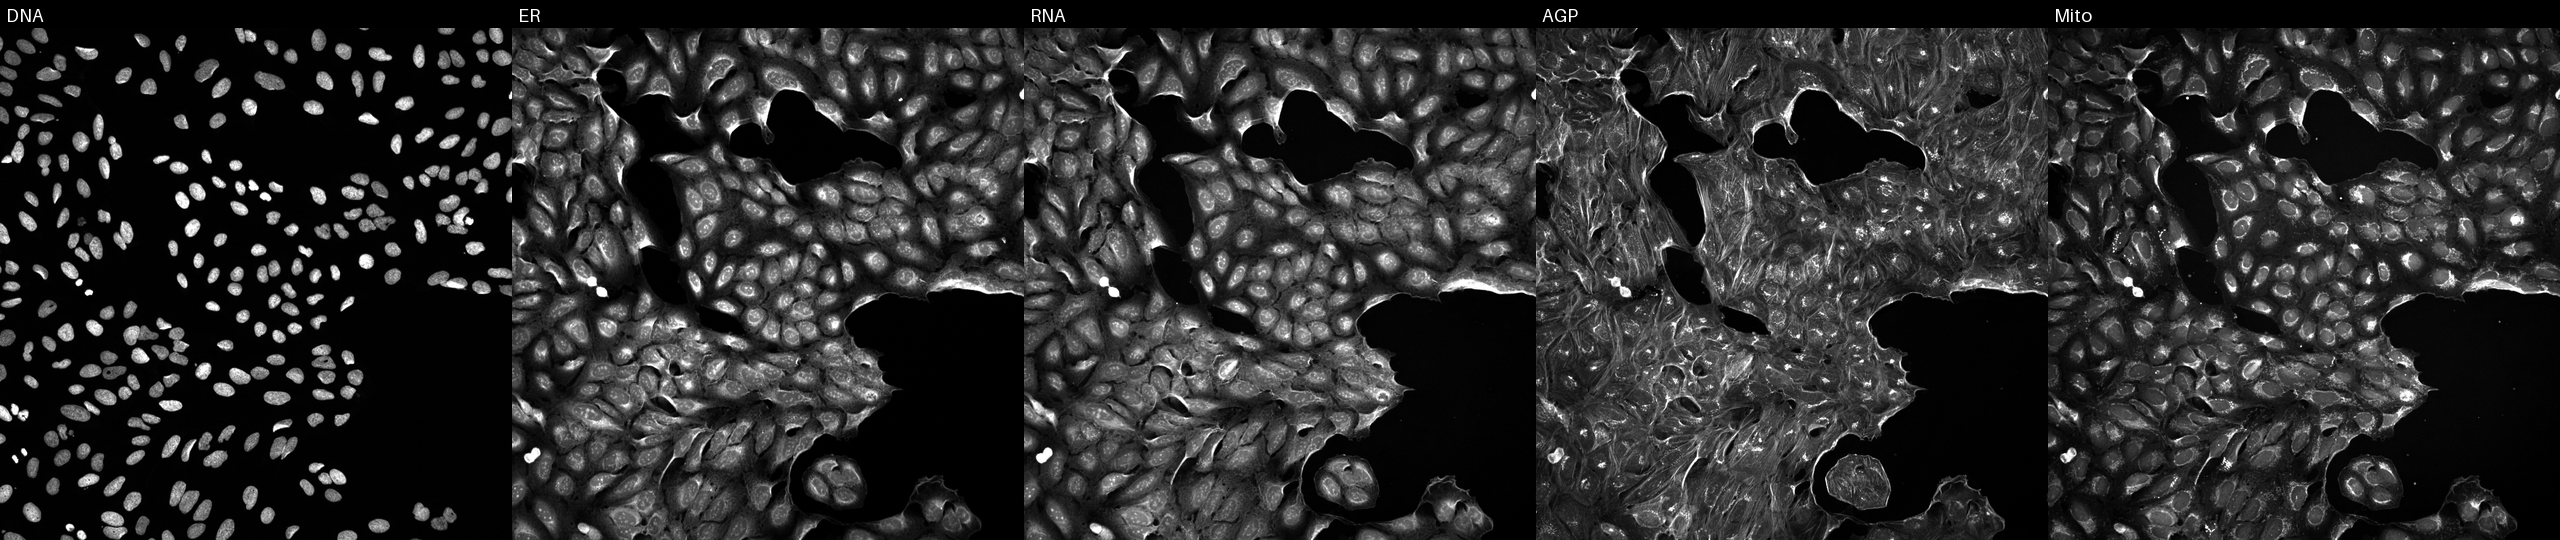
Channels (left→right): DNA, ER, RNA, AGP, and Mito. U2OS osteosarcoma cells treated with a small-molecule compound (InChIKey PHLBKPHSAVXXEF-UHFFFAOYSA-N) (JUMP id JCP2022_068606). Cell Painting assay, JUMP-CP dataset. Source 5, plate ACPJUM051, well L16.